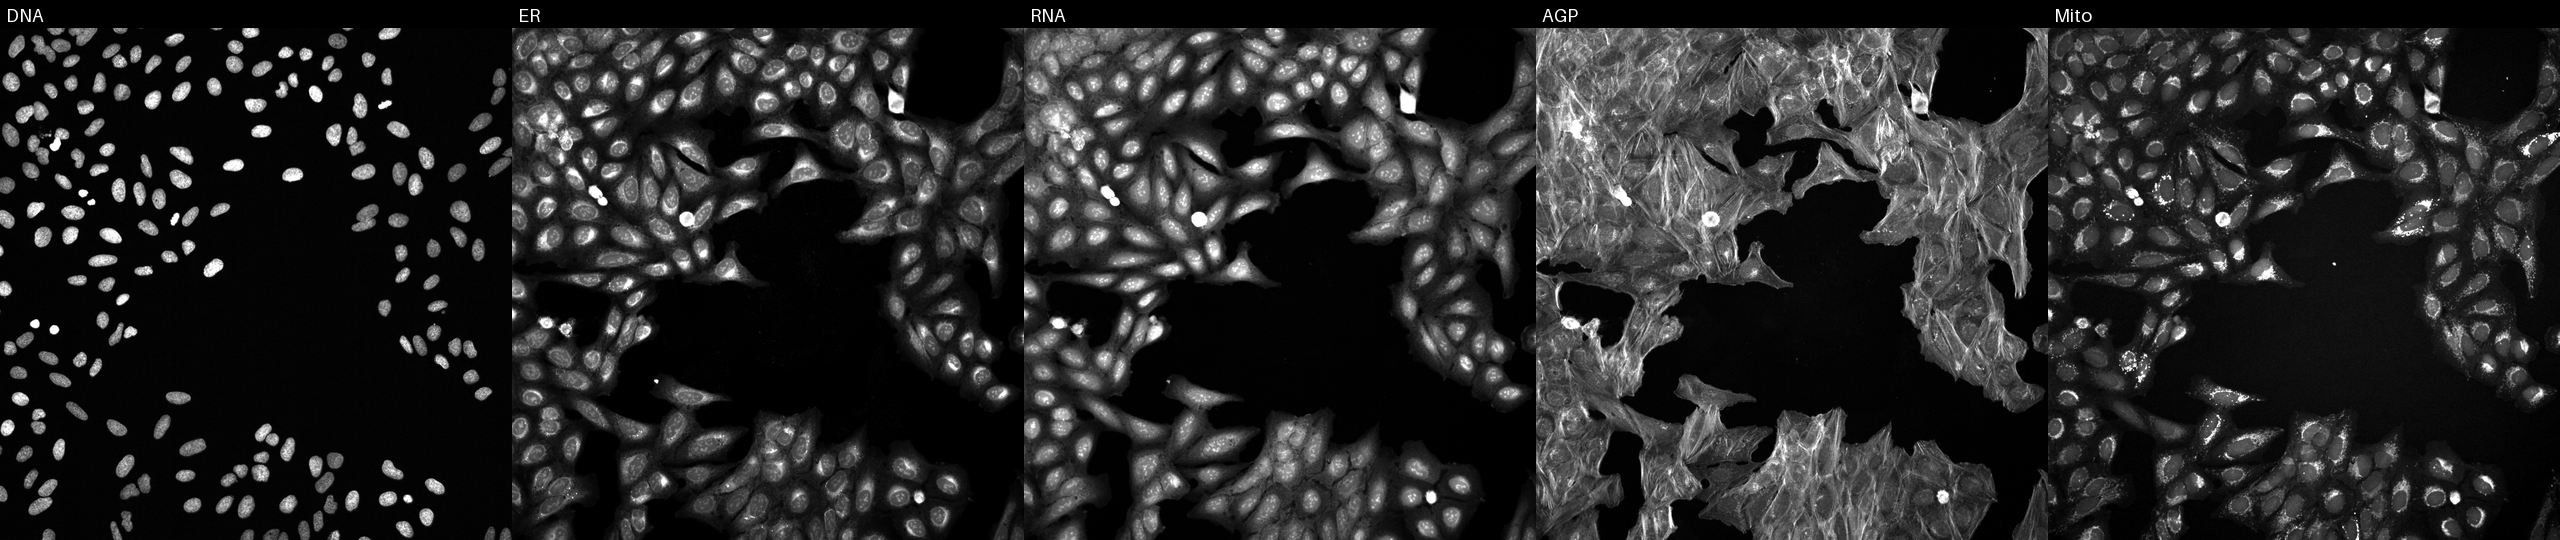
Five-channel Cell Painting image of U2OS cells perturbed with a small-molecule compound (InChIKey VADPHQPGFHQSTD-UHFFFAOYSA-N) (JUMP id JCP2022_092636). Channels (left→right): Hoechst 33342, concanavalin A, SYTO 14, phalloidin and WGA, MitoTracker. Source 6, plate 110000293083, well K21.